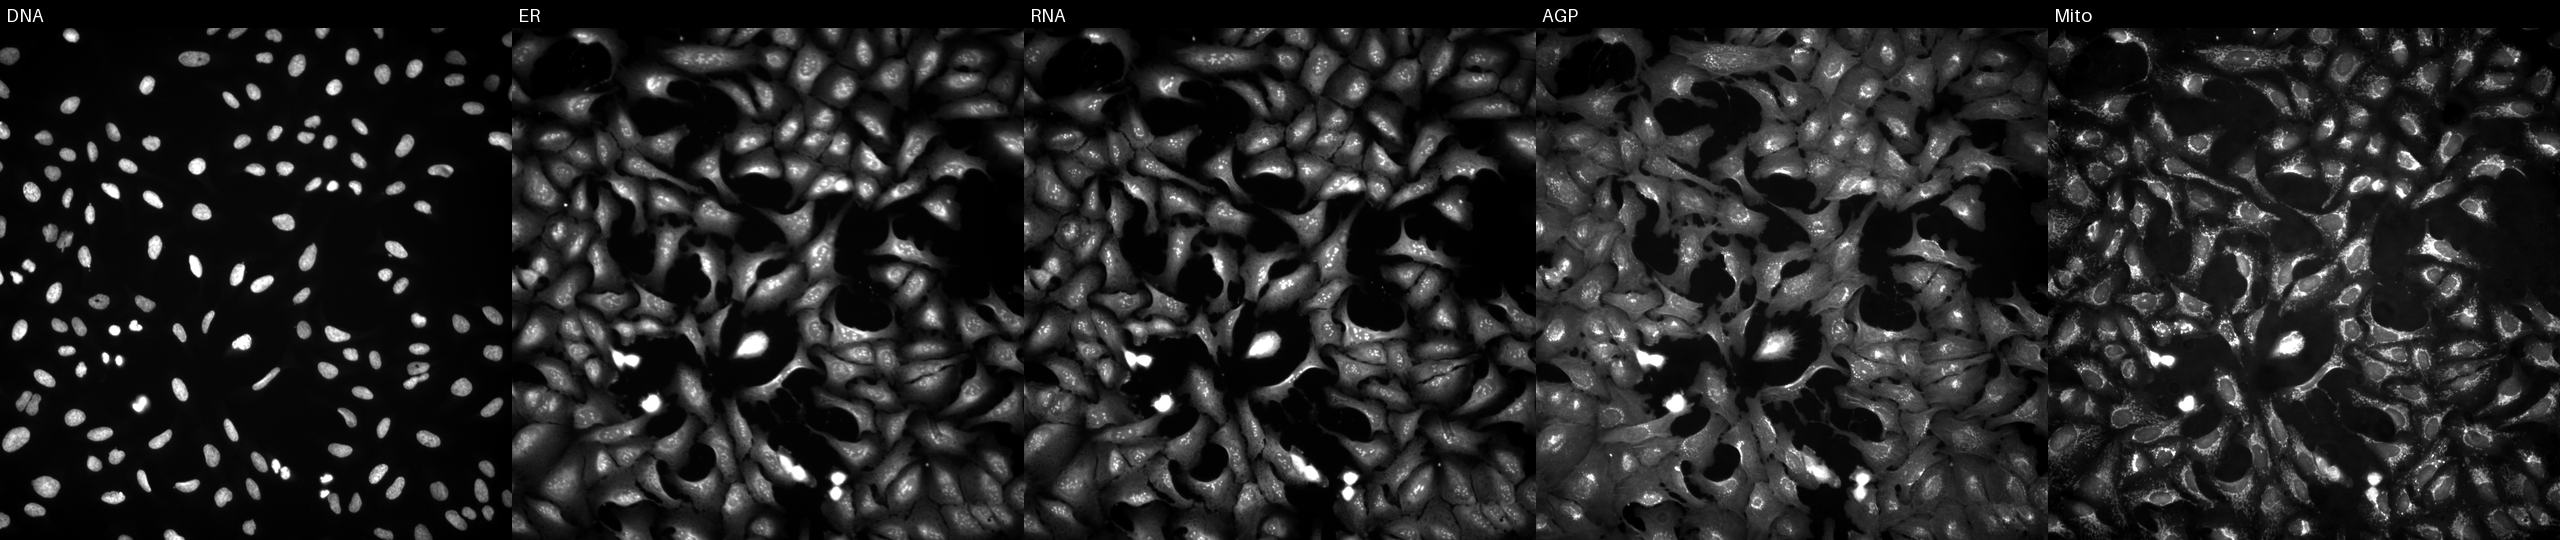
U2OS cells, Cell Painting assay, overexpressing RAMP3 via ORF transduction. From left to right: Hoechst 33342, concanavalin A, SYTO 14, phalloidin and WGA, MitoTracker. Each panel is percentile-stretched 16-bit fluorescence. Source 4, plate BR00124787, well G10.